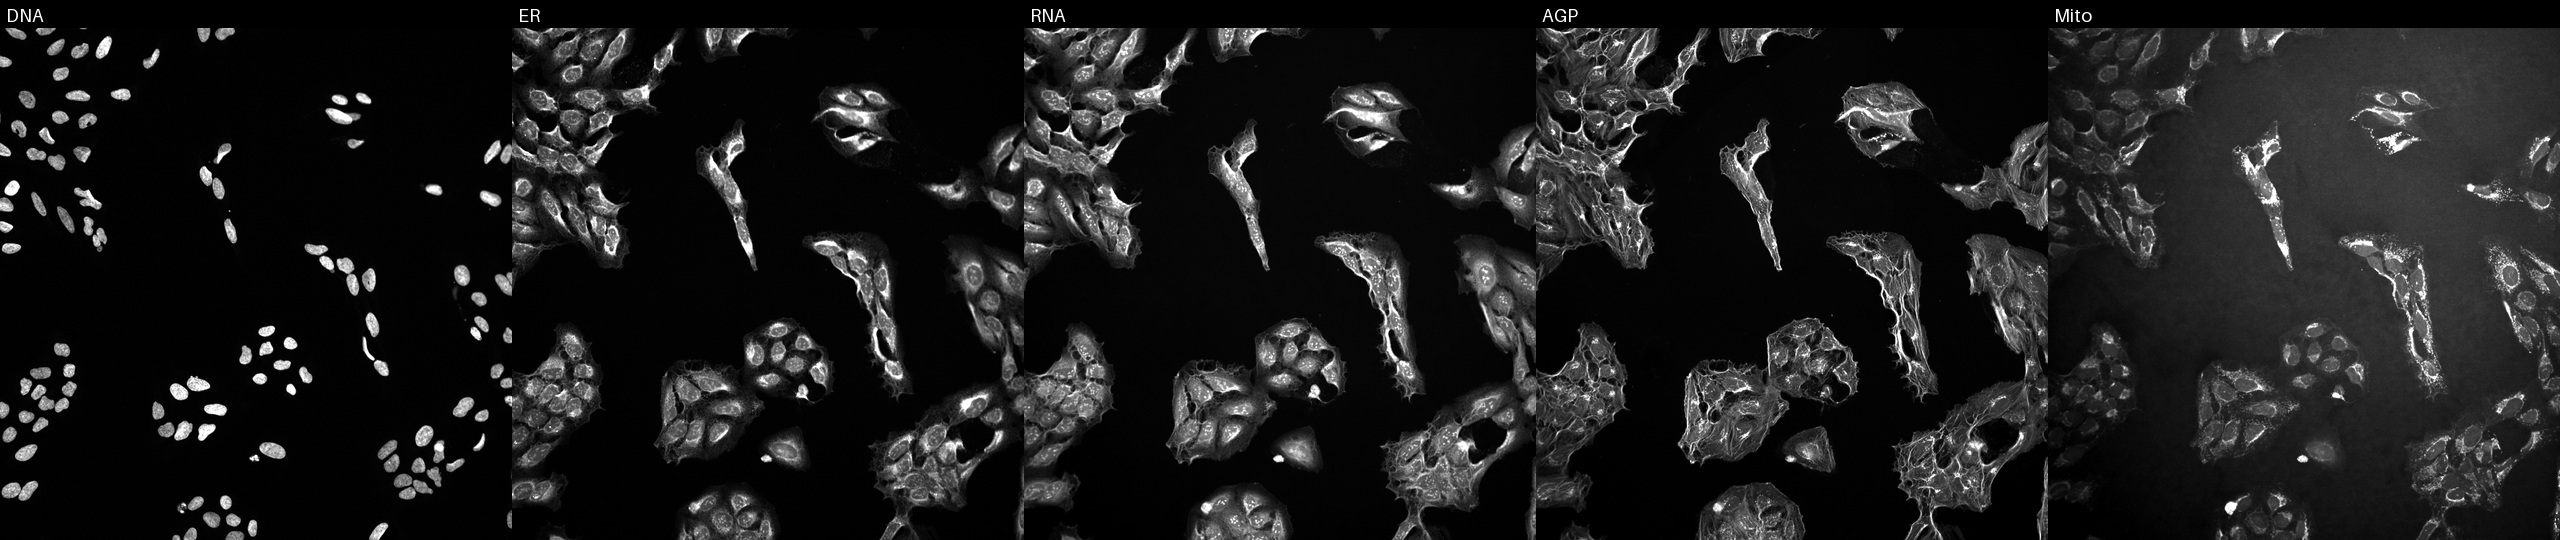
Five-channel Cell Painting image of U2OS cells in an empty control well (no perturbation) (JUMP id JCP2022_999999). The five panels, left to right, show DNA (nuclei); ER (endoplasmic reticulum); RNA (nucleoli and cytoplasmic RNA); AGP (actin cytoskeleton, Golgi, and plasma membrane); Mito (mitochondria).